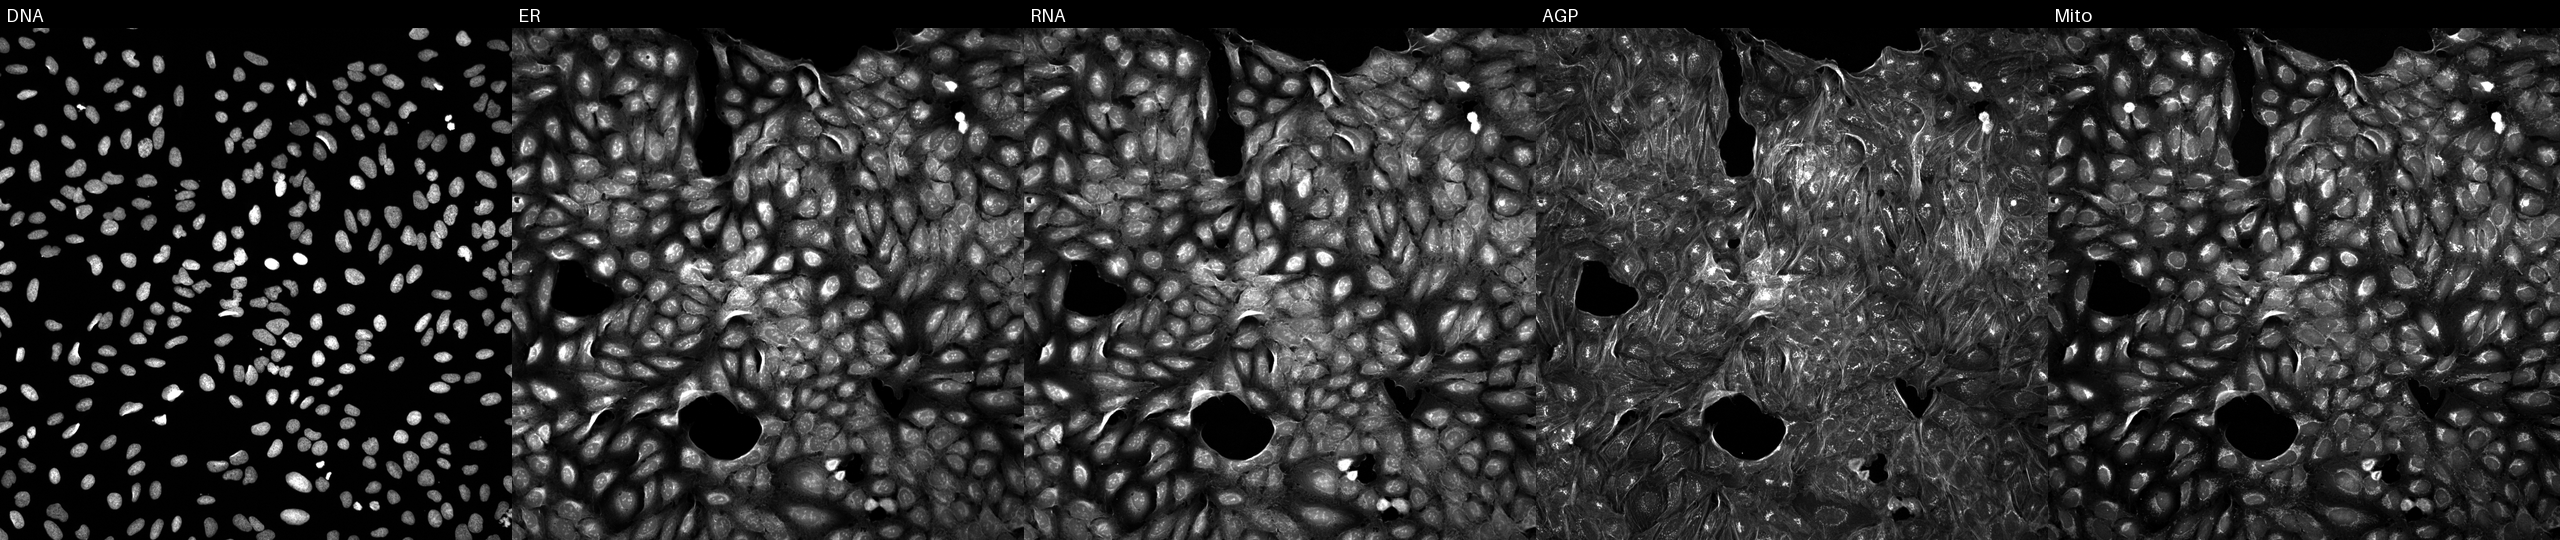
Five-channel Cell Painting image of U2OS cells treated with a small-molecule compound [SMILES: O=C(c1cccc(O)c1)N1CCN(C(=O)C2(c3cccc(C(F)(F)F)c3)CC2)CC1] (JUMP id JCP2022_049458). Channels (left→right): DNA (nuclei); ER (endoplasmic reticulum); RNA (nucleoli and cytoplasmic RNA); AGP (actin cytoskeleton, Golgi, and plasma membrane); Mito (mitochondria). Source 5, plate APTJUM106, well I15.